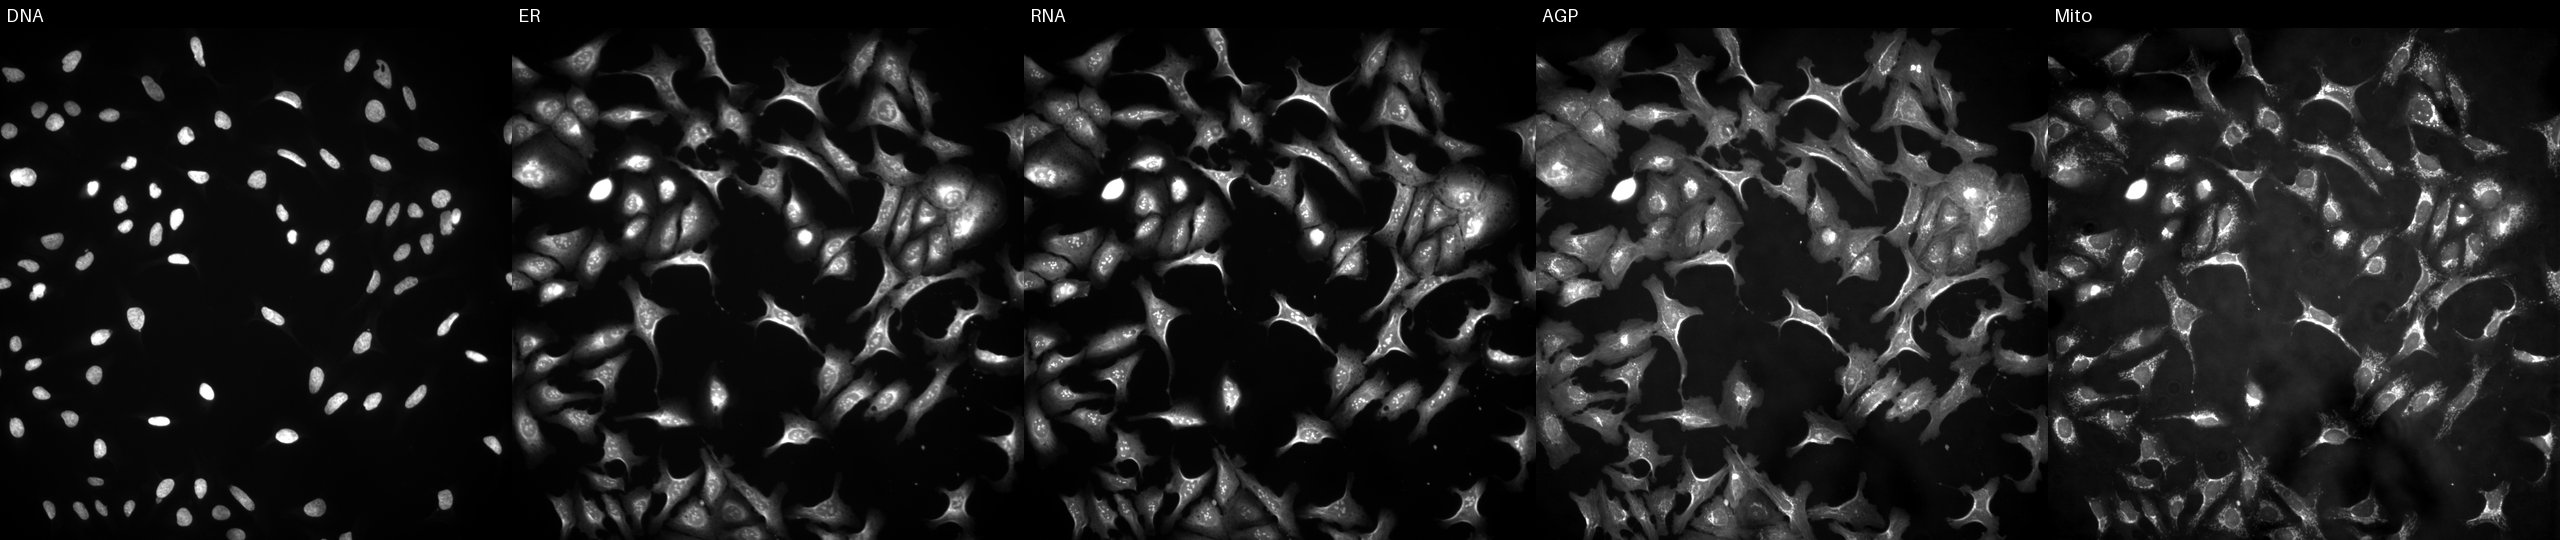
Five-channel Cell Painting image of U2OS cells transduced with an ORF construct for ASPHD2. Channels (left→right): DNA, ER, RNA, AGP, and Mito.